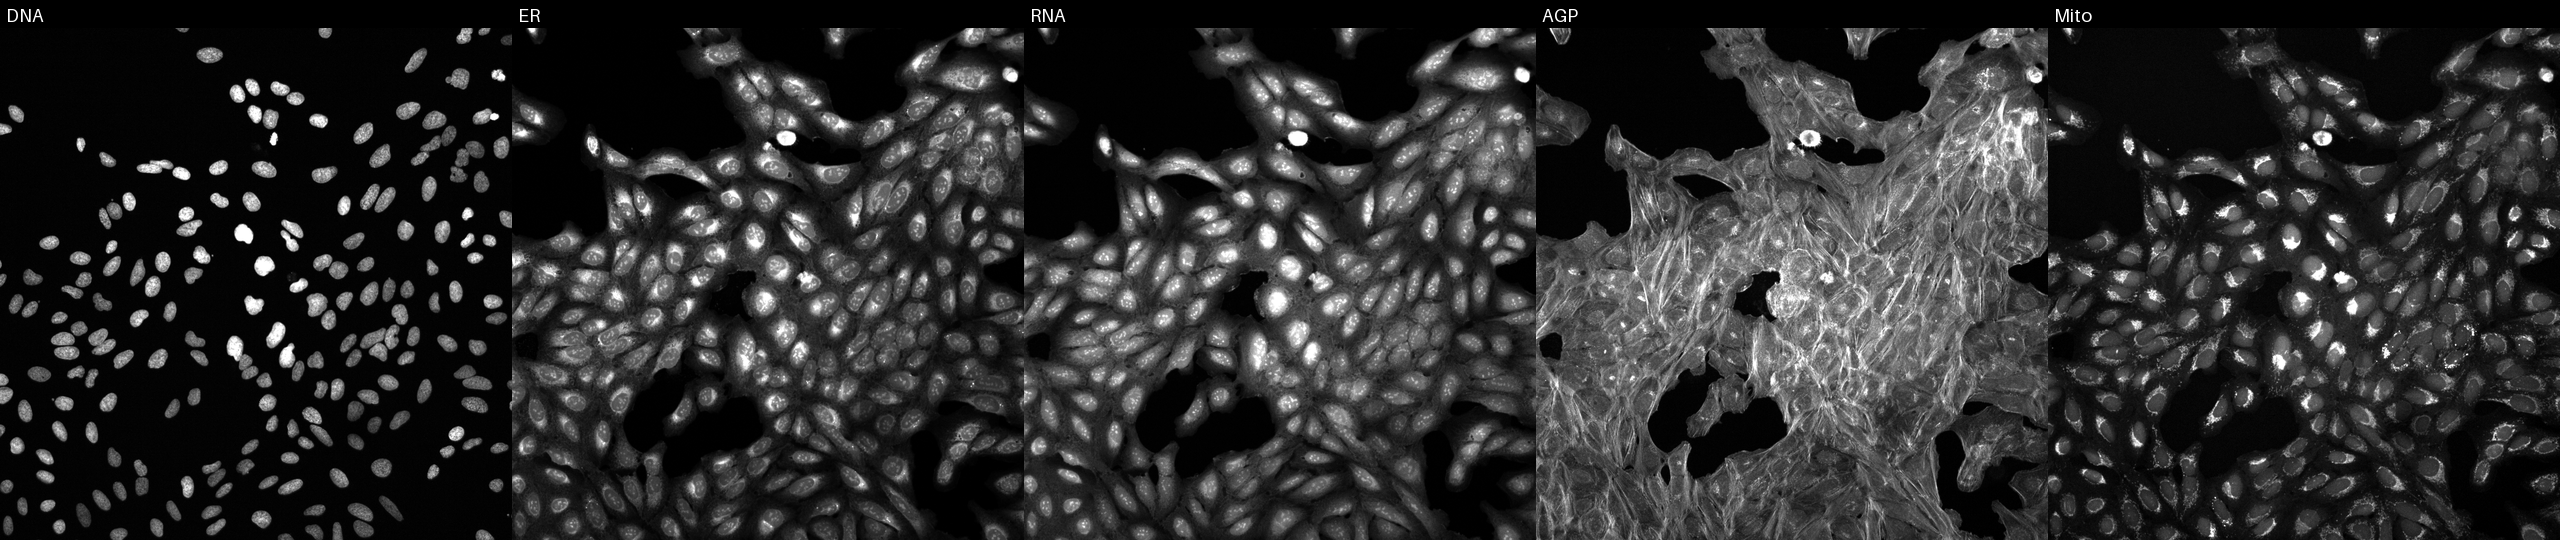
This image strip shows the five Cell Painting channels for a single field of U2OS cells treated with a small-molecule compound (InChIKey KSCFJBIXMNOVSH-UHFFFAOYSA-N). From left to right: DNA, ER, RNA, AGP, and Mito. Source 6, plate 110000293093, well N13.